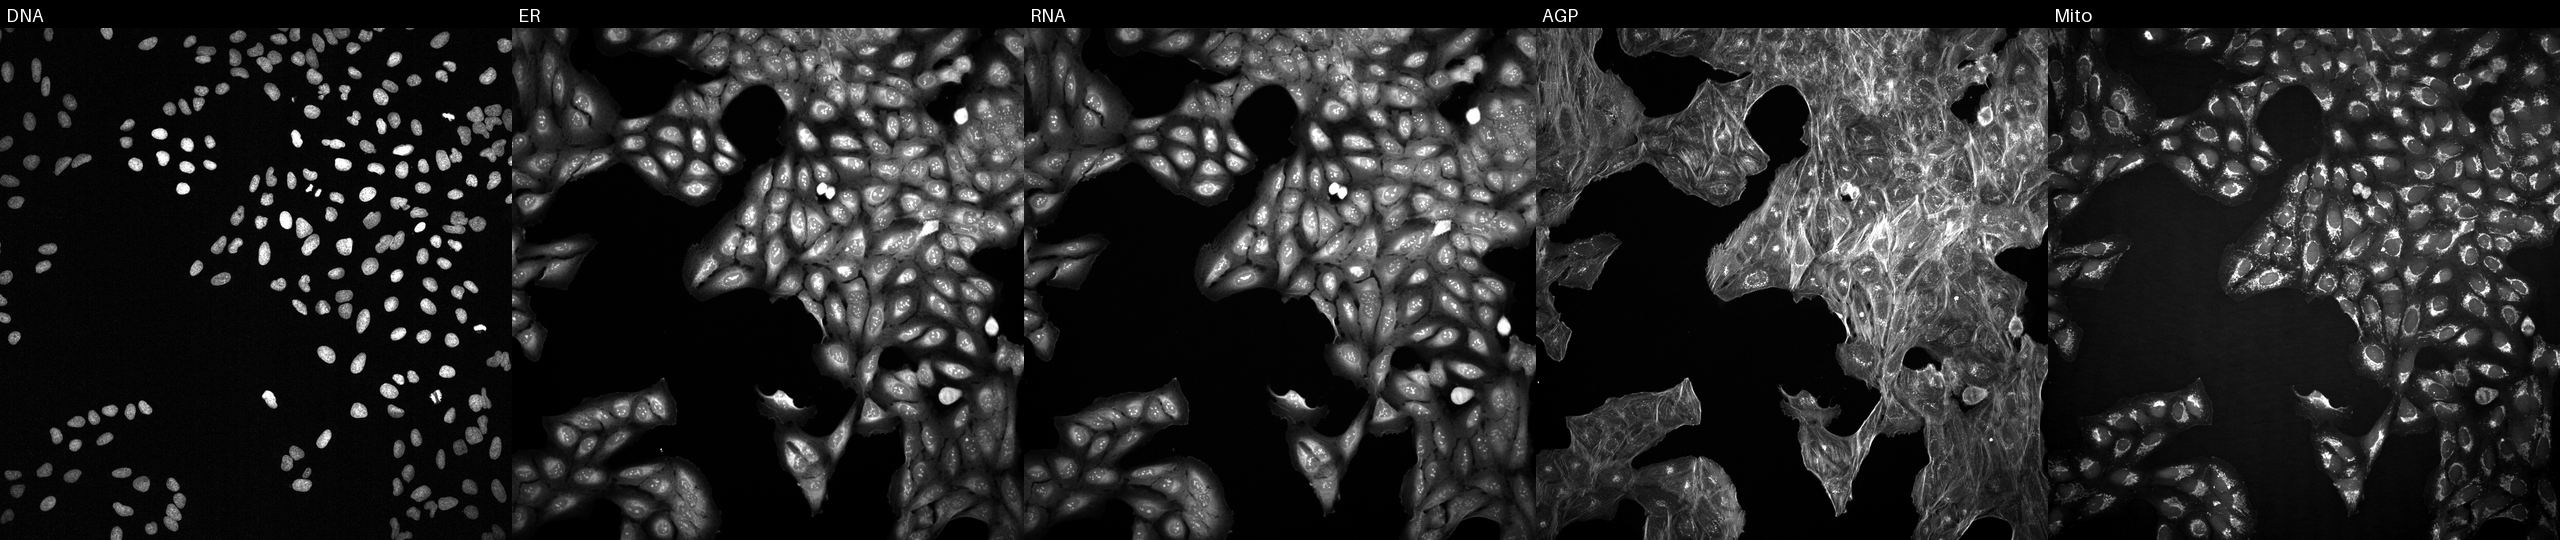
This image strip shows the five Cell Painting channels for a single field of U2OS cells perturbed with a small-molecule compound [SMILES: FC(F)OC(F)(F)C(F)Cl] (JUMP id JCP2022_041253). From left to right: DNA, ER, RNA, AGP, and Mito.